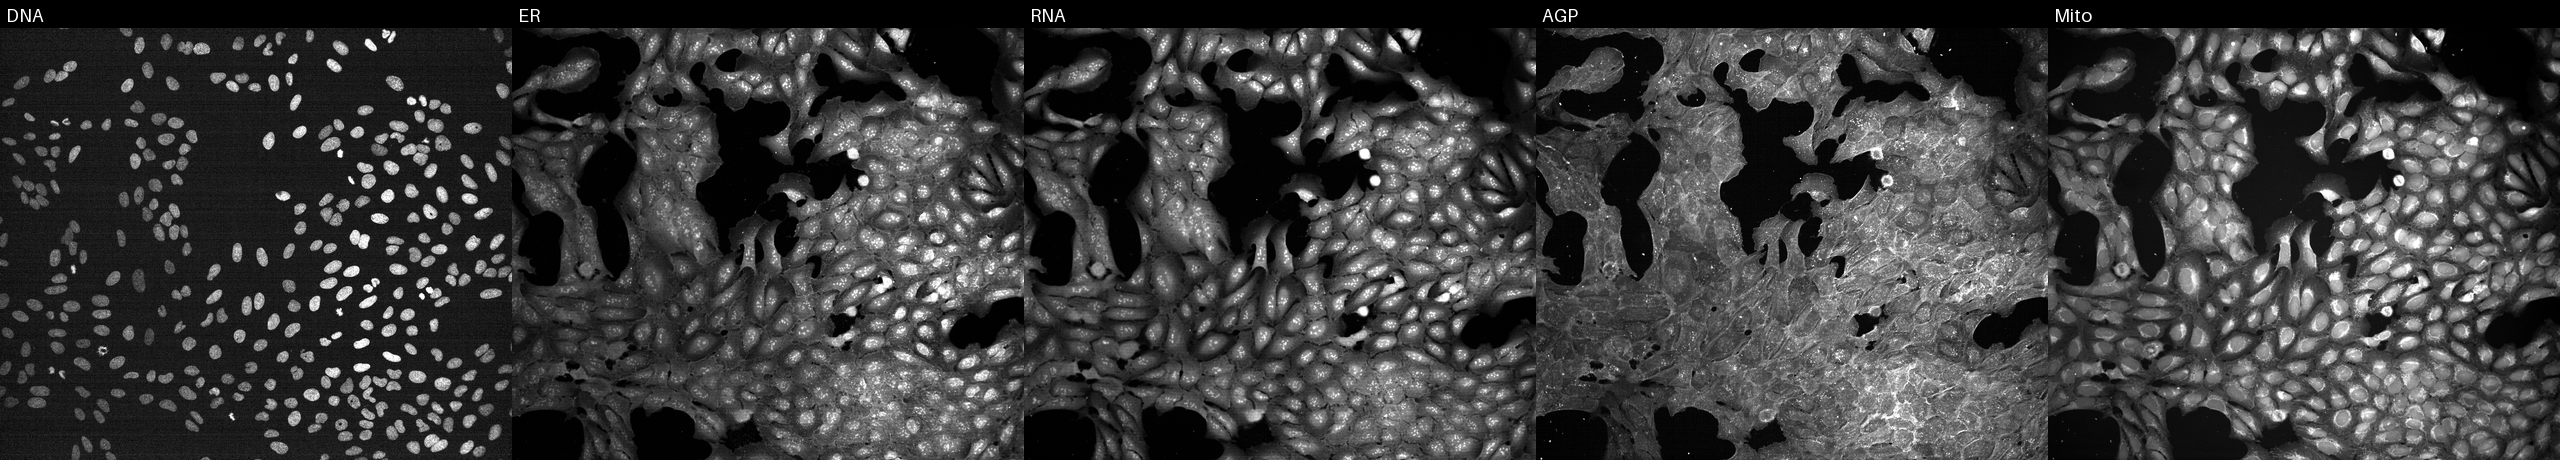
Five-channel Cell Painting image of U2OS cells perturbed with a small-molecule compound (InChIKey SBDNJUWAMKYJOX-UHFFFAOYSA-N). The five panels, left to right, show DNA (nuclei); ER (endoplasmic reticulum); RNA (nucleoli and cytoplasmic RNA); AGP (actin cytoskeleton, Golgi, and plasma membrane); Mito (mitochondria).